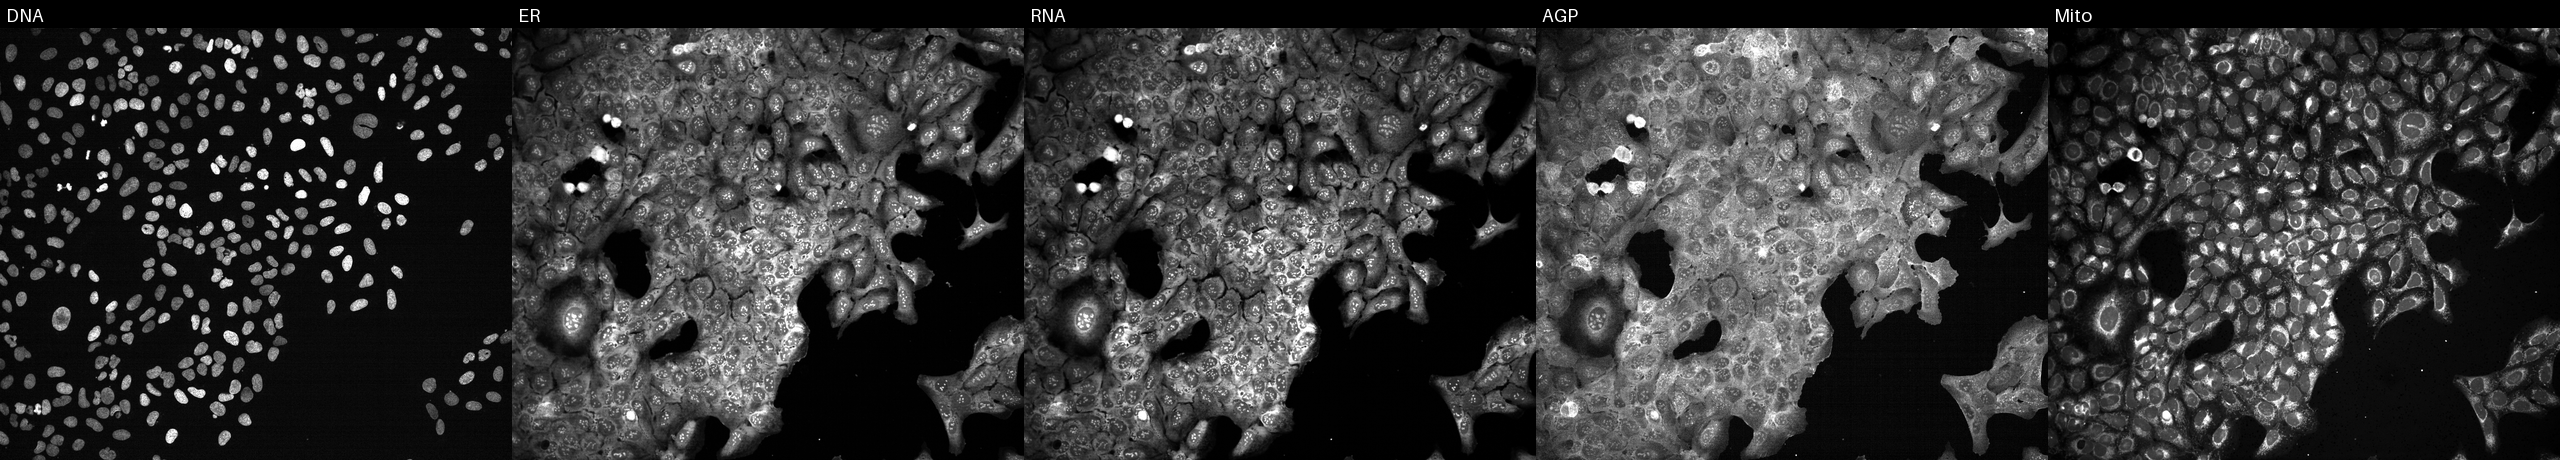
JUMP Cell Painting — CRISPR plate. U2OS cells CRISPR-edited to disrupt PPT1 (JUMP id JCP2022_805479). The five panels, left to right, show Hoechst 33342, concanavalin A, SYTO 14, phalloidin and WGA, MitoTracker. Source 13, plate CP-CC9-R3-02, well L15.